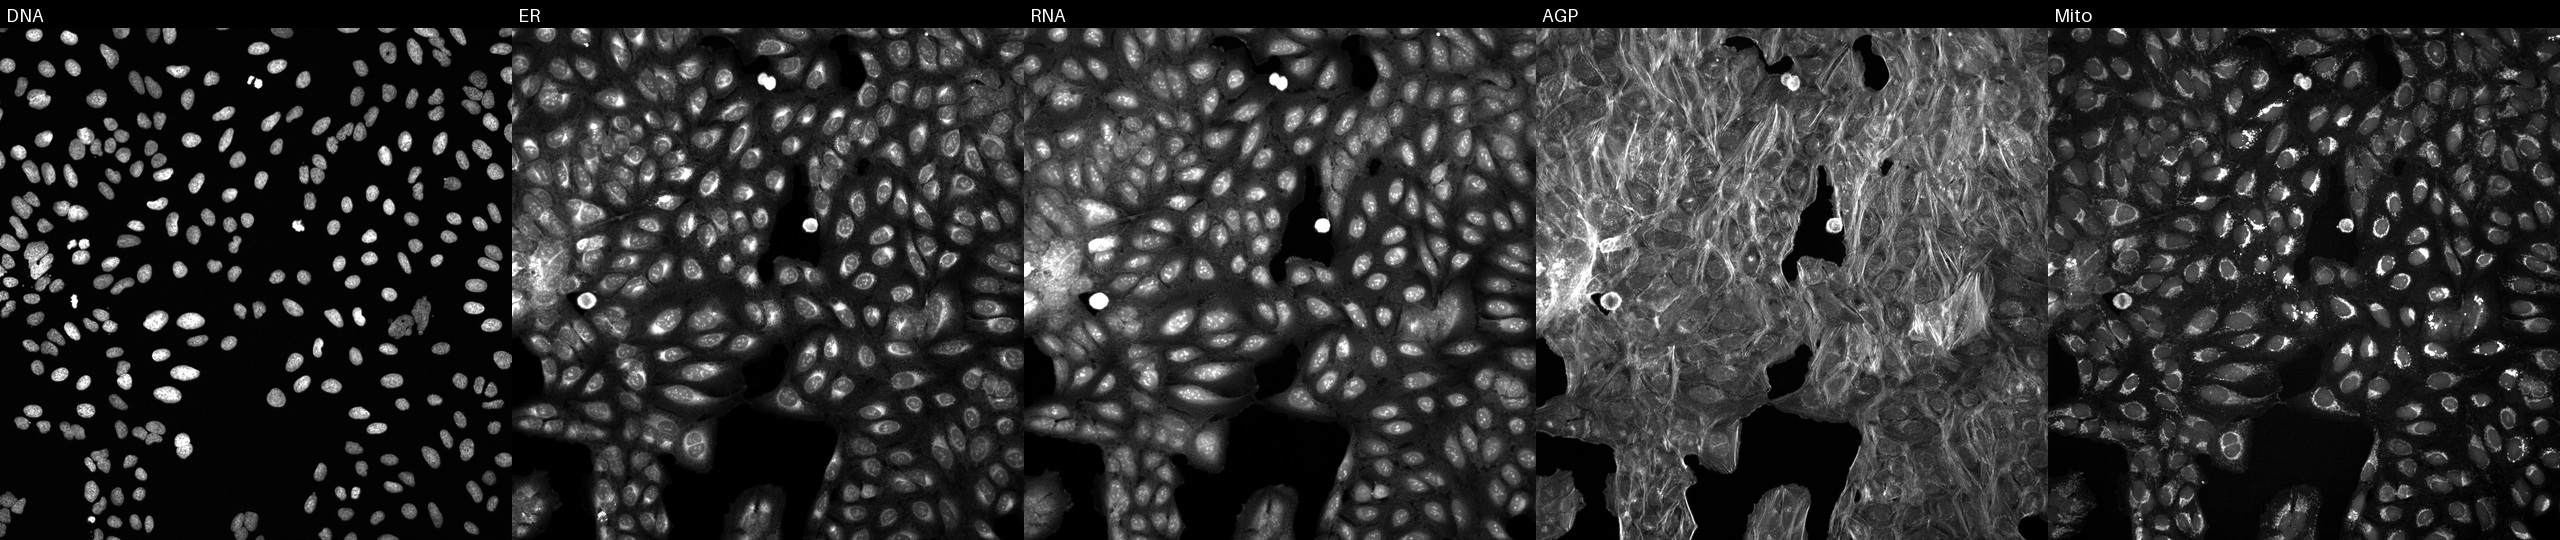
U2OS cells, Cell Painting assay, treated with a small-molecule compound (JUMP id JCP2022_069440). Channels (left→right): Hoechst 33342, concanavalin A, SYTO 14, phalloidin and WGA, MitoTracker. Each panel is percentile-stretched 16-bit fluorescence. Source 6, plate 110000293082, well H04.